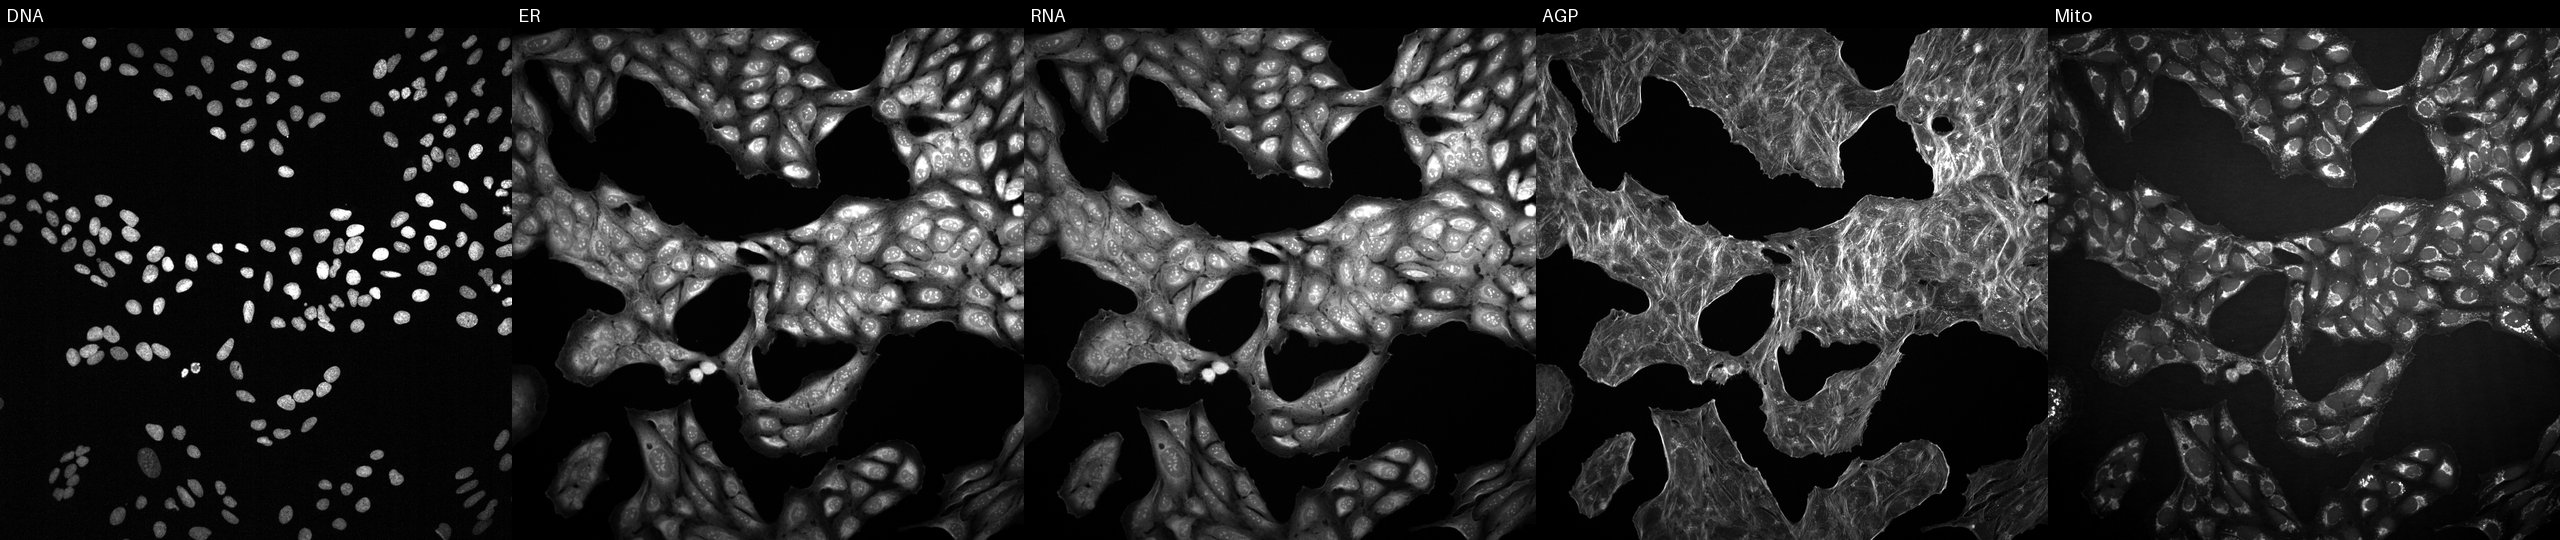
Five-channel Cell Painting image of U2OS cells treated with a small-molecule compound (InChIKey QCAIGDVVDUGYHA-UHFFFAOYSA-N). From left to right: Hoechst 33342, concanavalin A, SYTO 14, phalloidin and WGA, MitoTracker. Source 2, plate 1053601763, well M06.